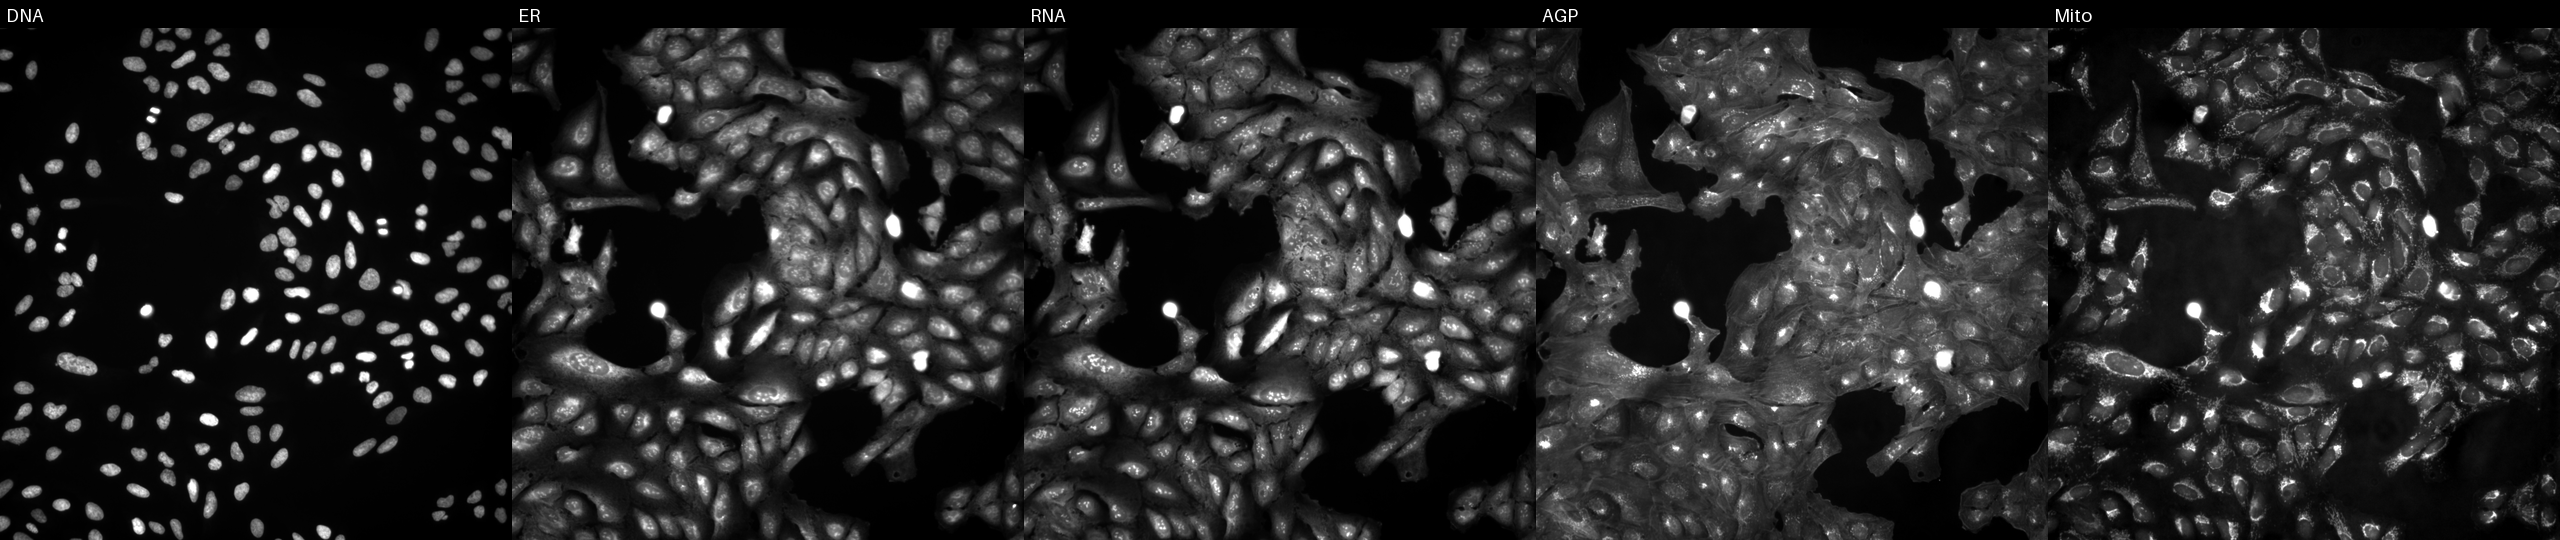
This image strip shows the five Cell Painting channels for a single field of U2OS cells untreated (empty-well control) (JUMP id JCP2022_999999). The five panels, left to right, show DNA, ER, RNA, AGP, and Mito.